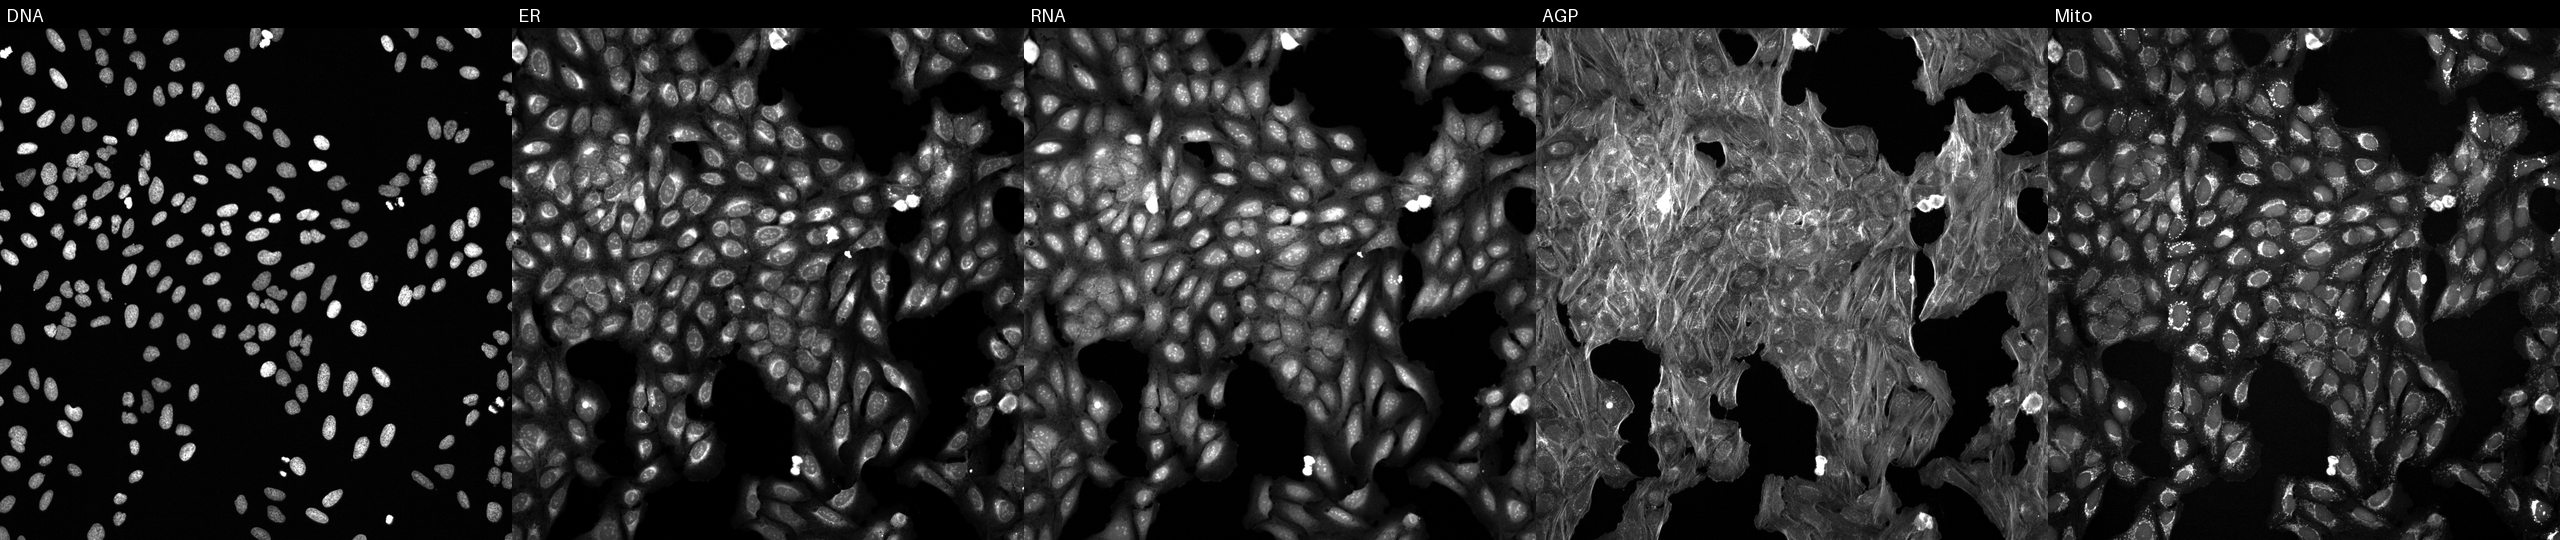
Panels show, left to right, Hoechst 33342, concanavalin A, SYTO 14, phalloidin and WGA, MitoTracker. U2OS osteosarcoma cells treated with DMSO vehicle only (negative control). Cell Painting assay, JUMP-CP dataset.